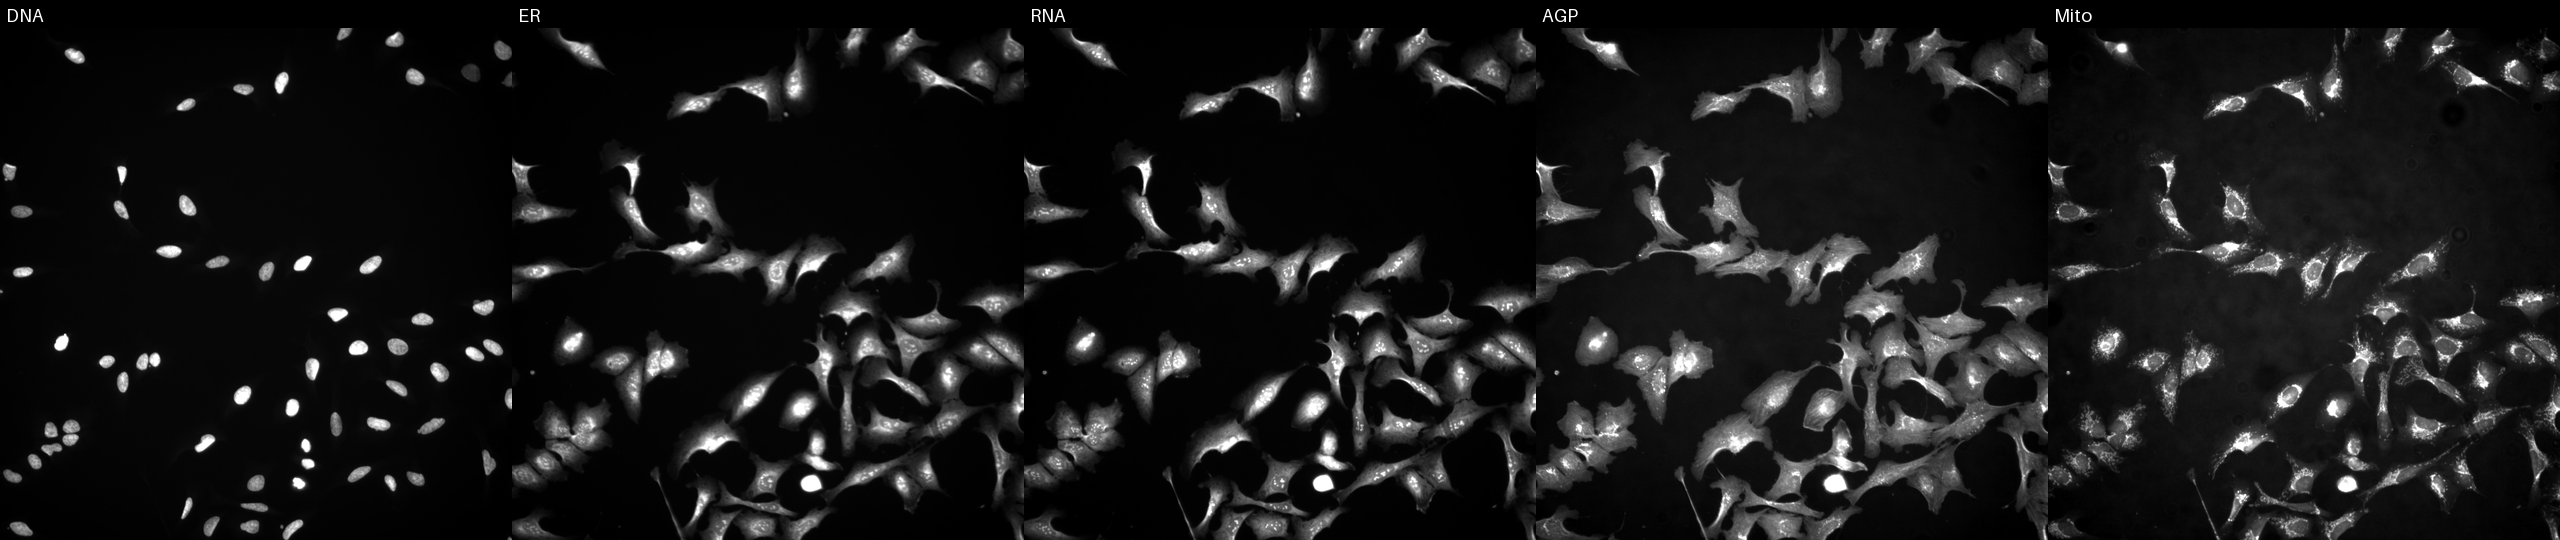
High-content fluorescence microscopy (Cell Painting). Cell line: U2OS. Perturbation: with PGAP2 overexpressed (ORF) (JUMP id JCP2022_911057). The five panels, left to right, show DNA (nuclei); ER (endoplasmic reticulum); RNA (nucleoli and cytoplasmic RNA); AGP (actin cytoskeleton, Golgi, and plasma membrane); Mito (mitochondria). Source 4, plate BR00124787, well J12.